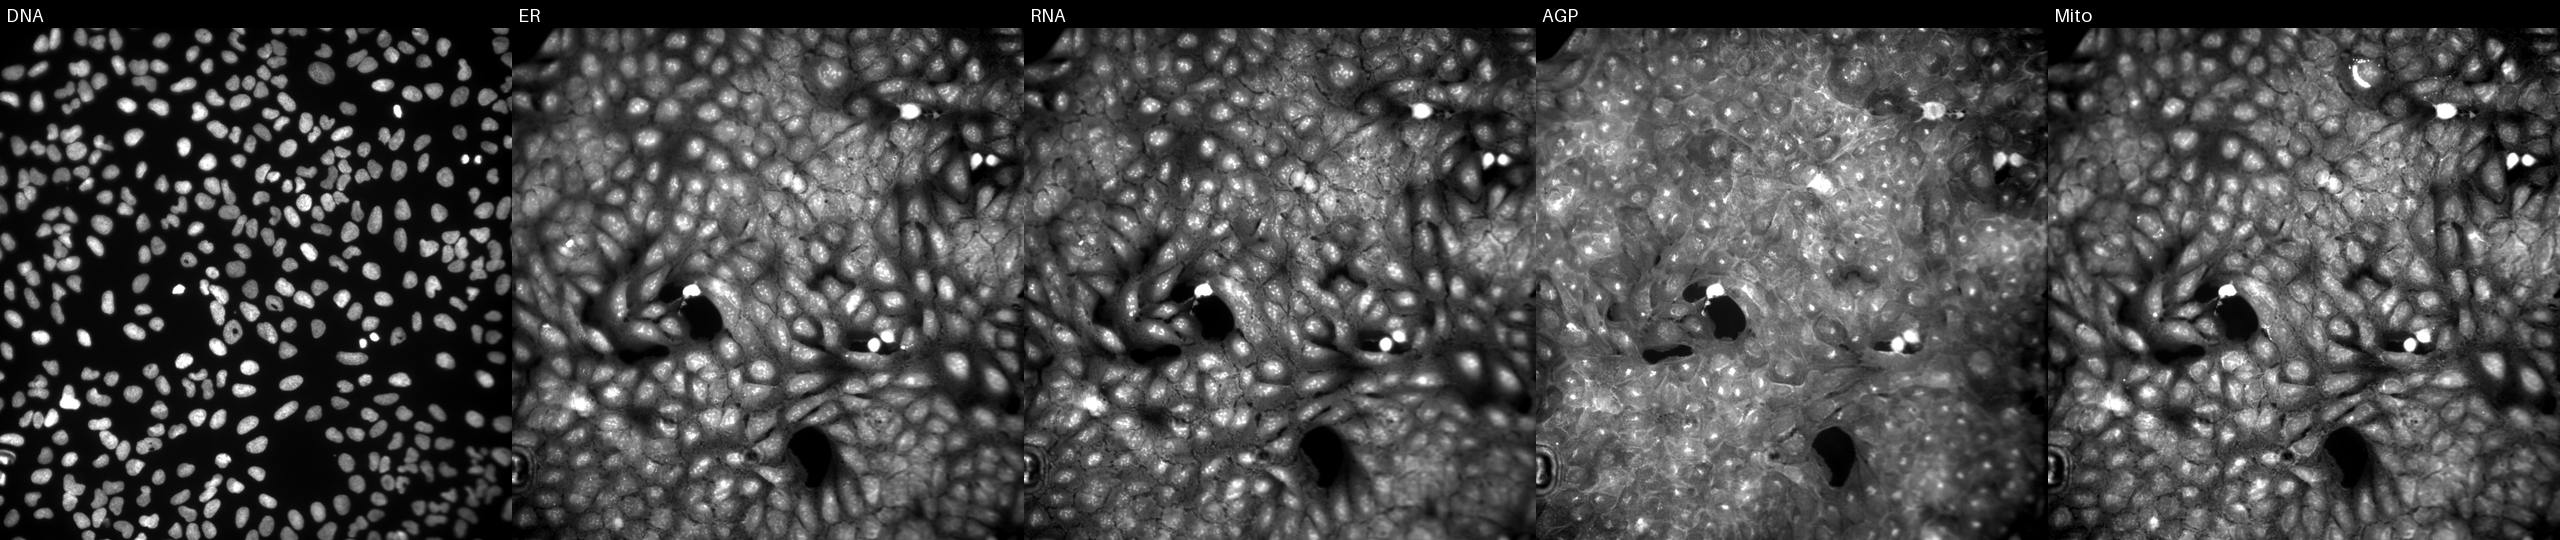
U2OS cells, Cell Painting assay, perturbed with a small-molecule compound [SMILES: Cc1cc[nH]c(=NC(=O)C(C)N2C(=O)c3ccccc3C2=O)c1] (JUMP id JCP2022_089472). From left to right: DNA (nuclei); ER (endoplasmic reticulum); RNA (nucleoli and cytoplasmic RNA); AGP (actin cytoskeleton, Golgi, and plasma membrane); Mito (mitochondria). Each panel is percentile-stretched 16-bit fluorescence. Source 9, plate GR00003381, well X46.